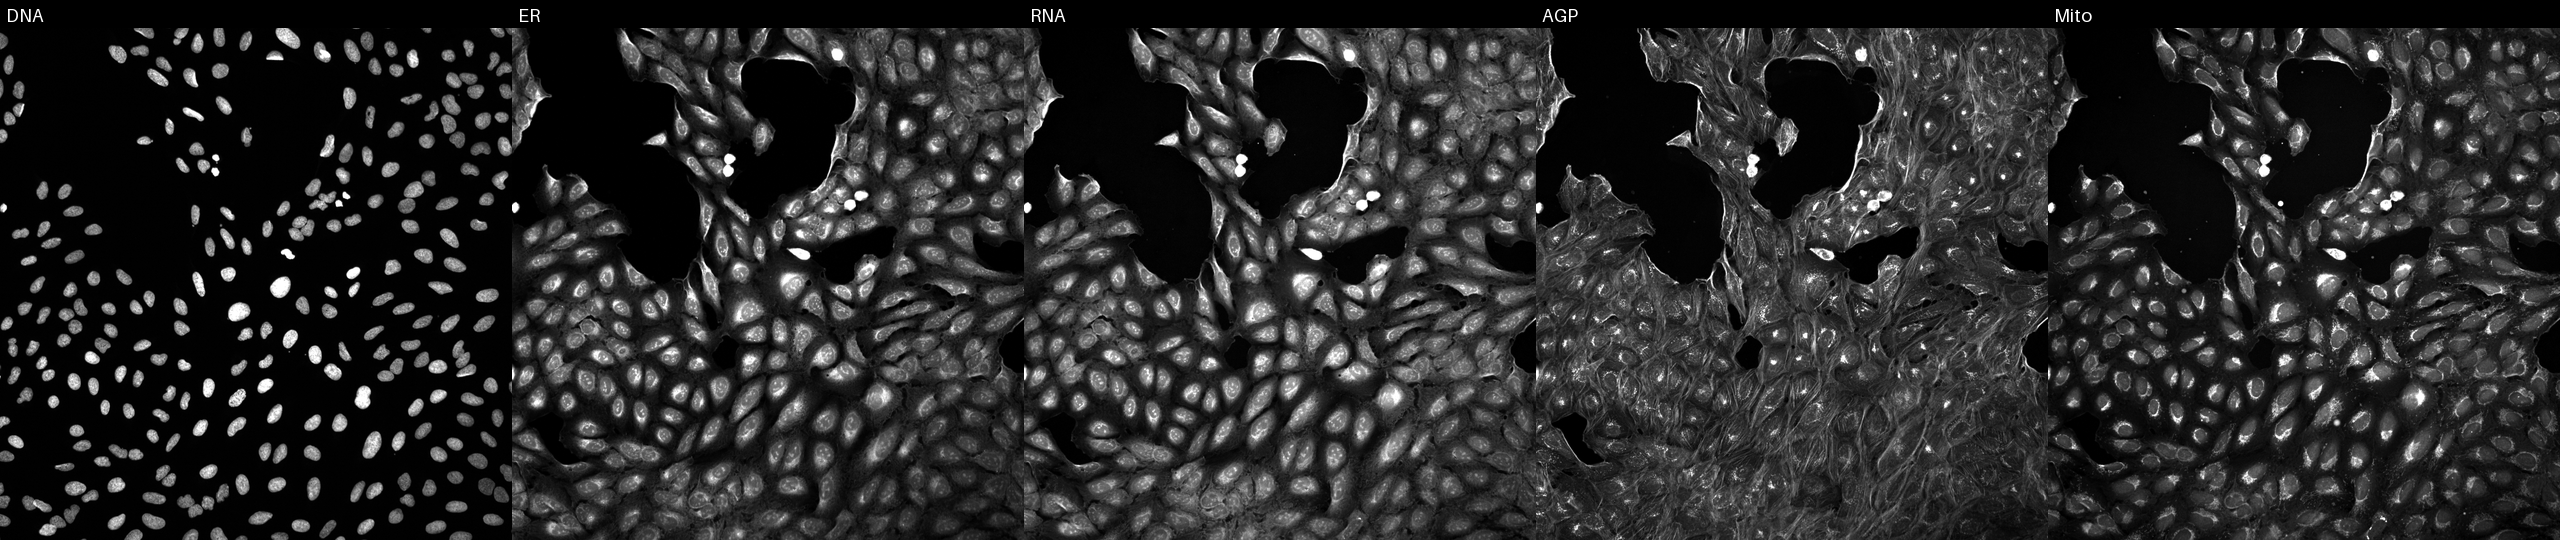
The five panels, left to right, show DNA (nuclei); ER (endoplasmic reticulum); RNA (nucleoli and cytoplasmic RNA); AGP (actin cytoskeleton, Golgi, and plasma membrane); Mito (mitochondria). U2OS osteosarcoma cells exposed to DMSO alone as a negative control. Cell Painting assay, JUMP-CP dataset. Source 5, plate ACPJUM051, well M10.